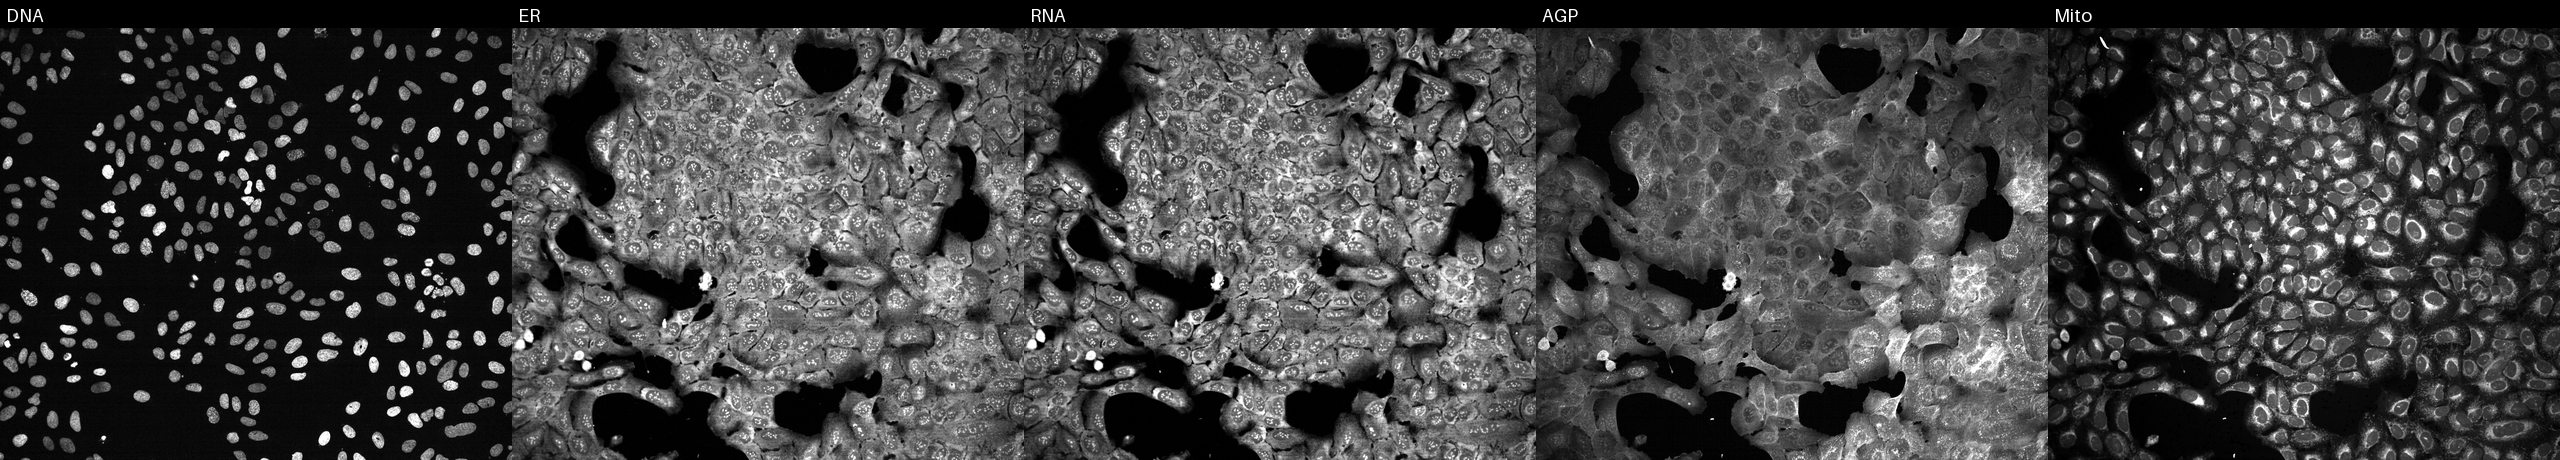
JUMP Cell Painting — CRISPR plate. U2OS cells with GPAT4 knocked out by CRISPR. Channels (left→right): Hoechst 33342, concanavalin A, SYTO 14, phalloidin and WGA, MitoTracker. Source 13, plate CP-CC9-R2-01, well E19.